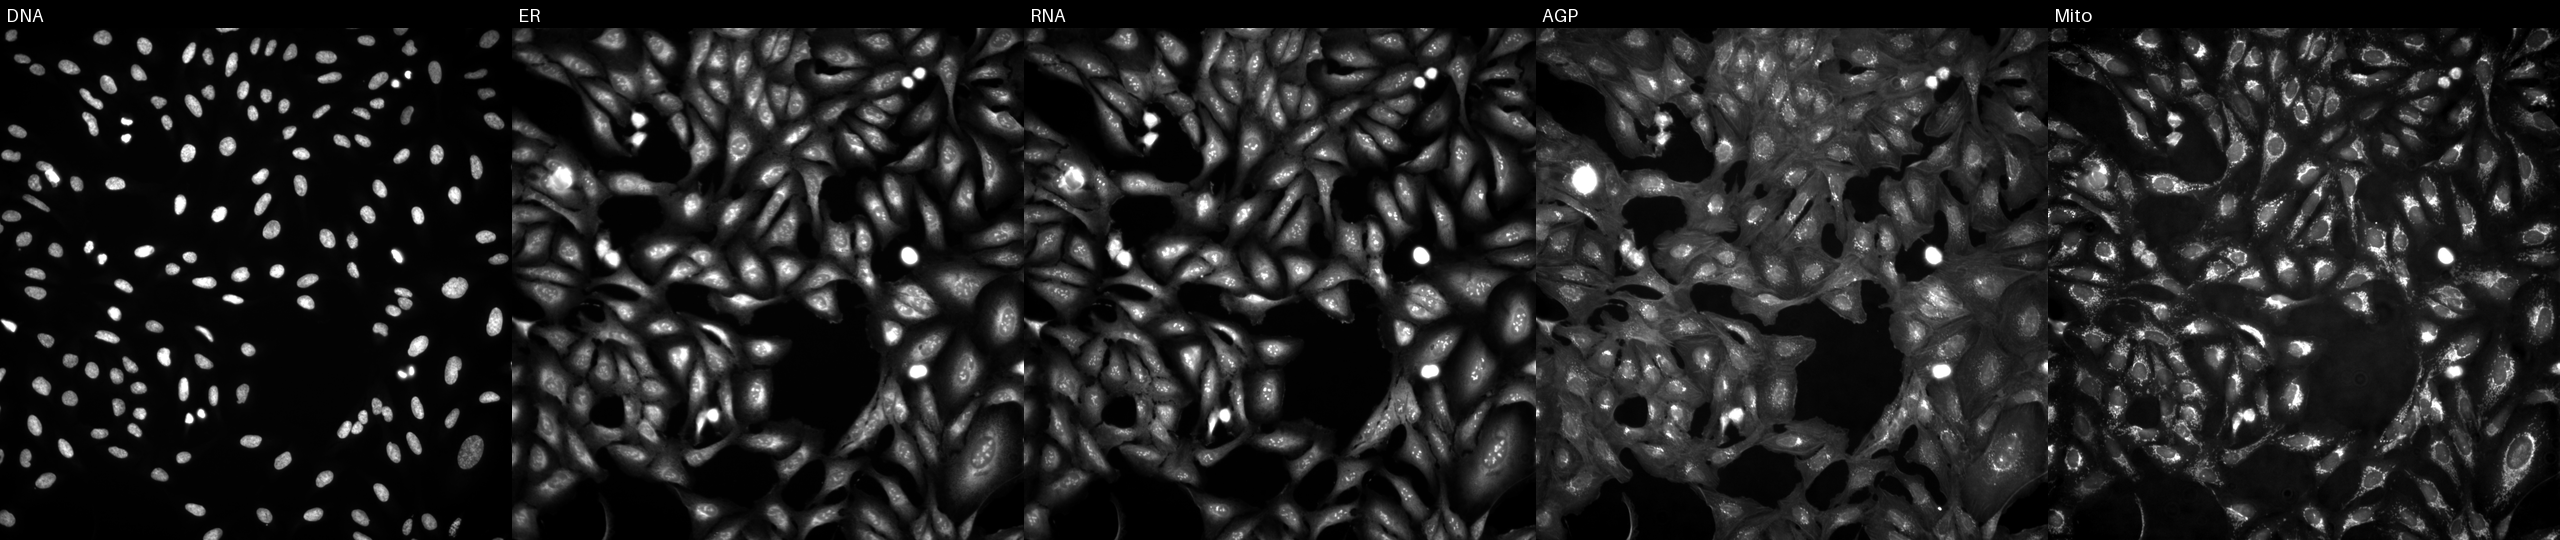
Five-channel Cell Painting image of U2OS cells in an empty control well (no perturbation) (JUMP id JCP2022_999999). The five panels, left to right, show Hoechst 33342, concanavalin A, SYTO 14, phalloidin and WGA, MitoTracker.